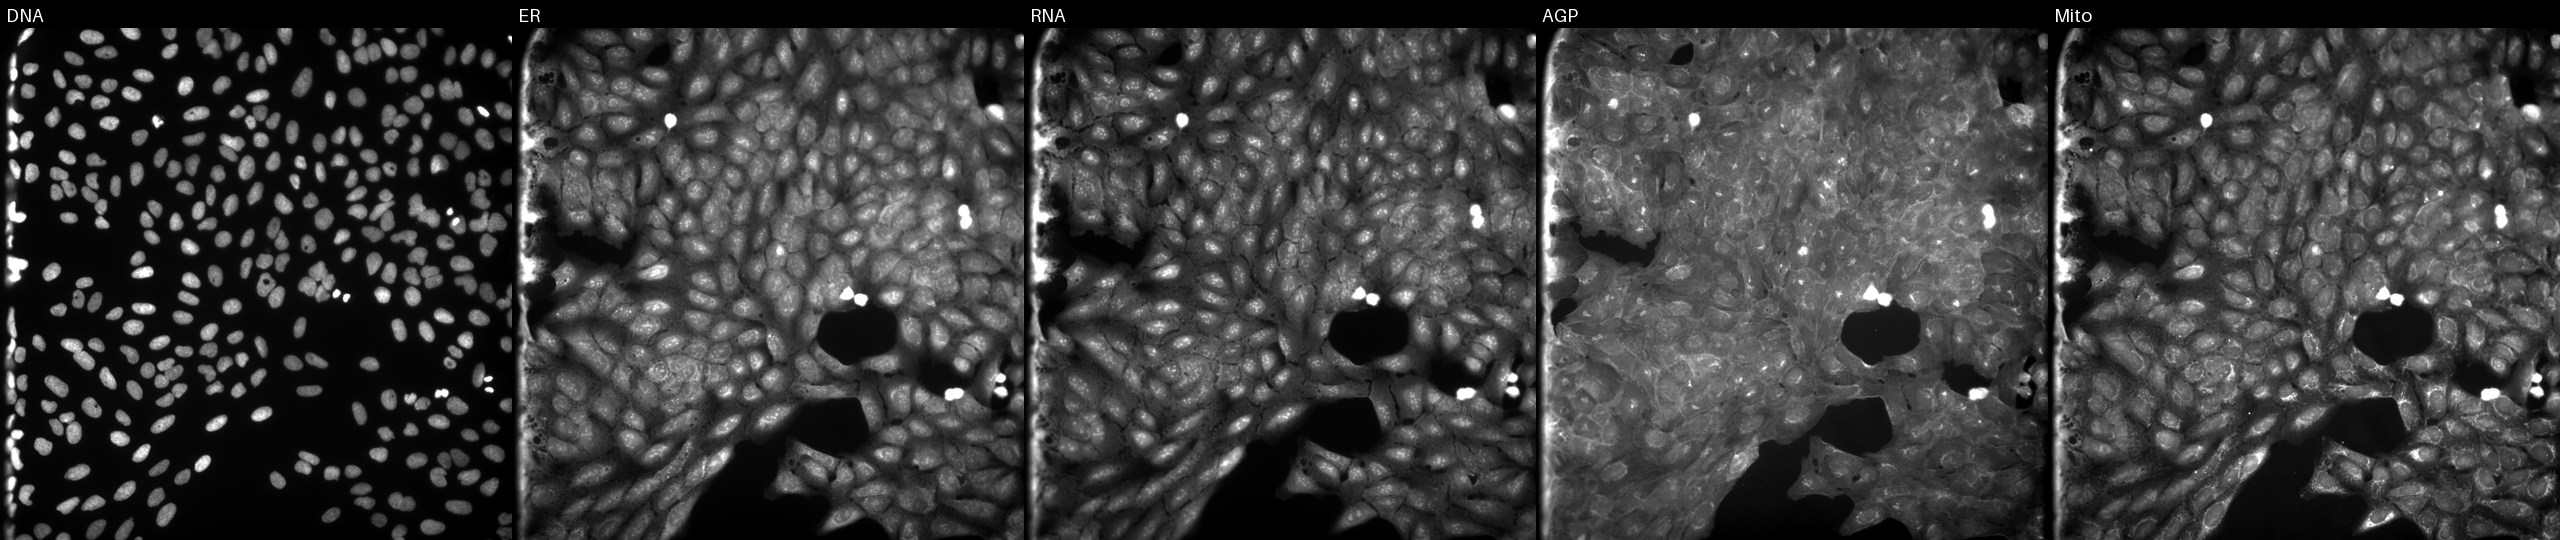
U2OS cells, Cell Painting assay, perturbed with a small-molecule compound (InChIKey OBJLQBPXGUSGFV-UHFFFAOYSA-N). From left to right: DNA, ER, RNA, AGP, and Mito. Each panel is percentile-stretched 16-bit fluorescence.